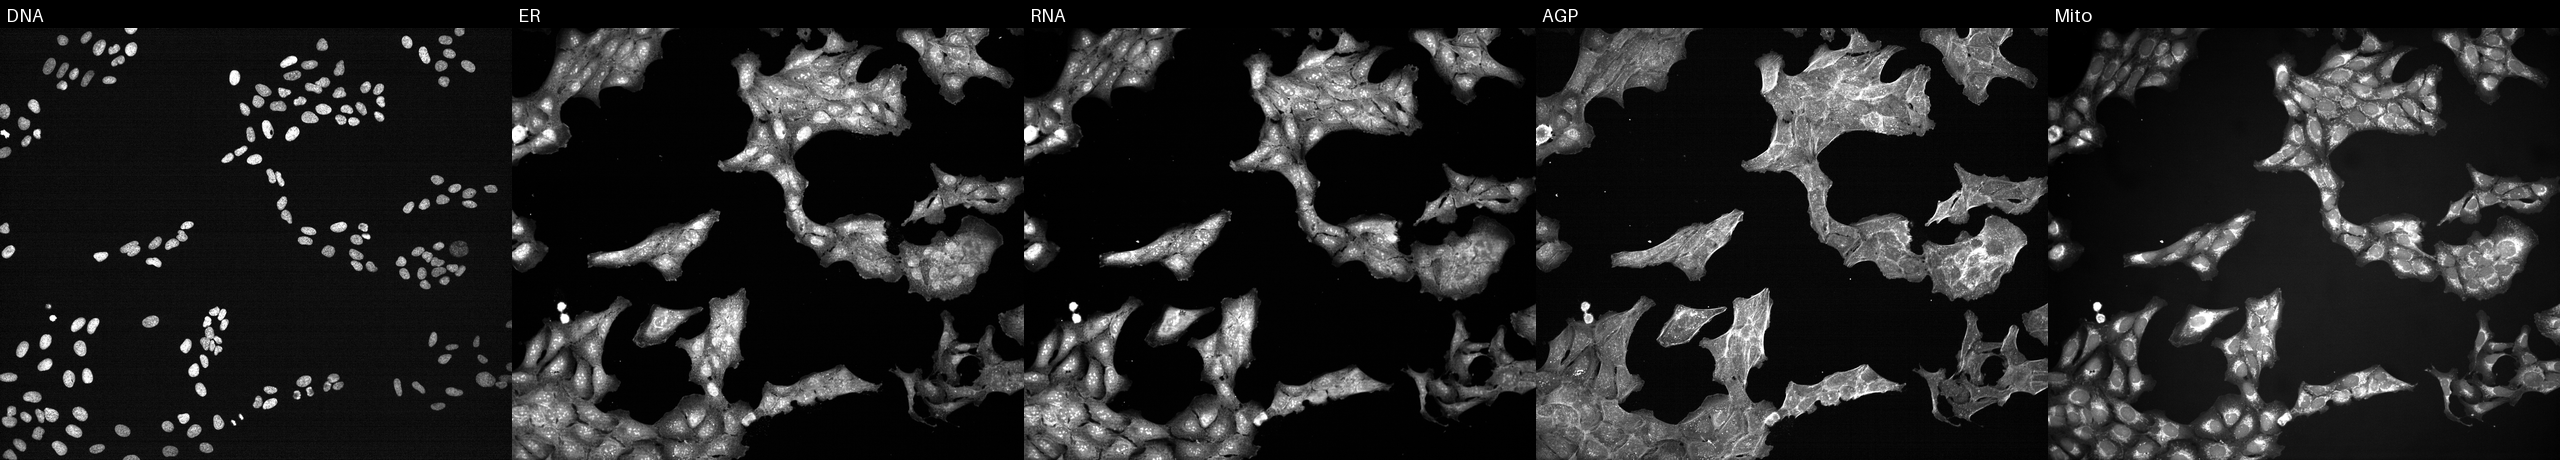
Panels show, left to right, DNA (nuclei); ER (endoplasmic reticulum); RNA (nucleoli and cytoplasmic RNA); AGP (actin cytoskeleton, Golgi, and plasma membrane); Mito (mitochondria). U2OS osteosarcoma cells perturbed with a small-molecule compound (InChIKey IYAYHZZWYNXHEQ-UHFFFAOYSA-N). Cell Painting assay, JUMP-CP dataset. Source 7, plate CP3-SC1-25, well K23.